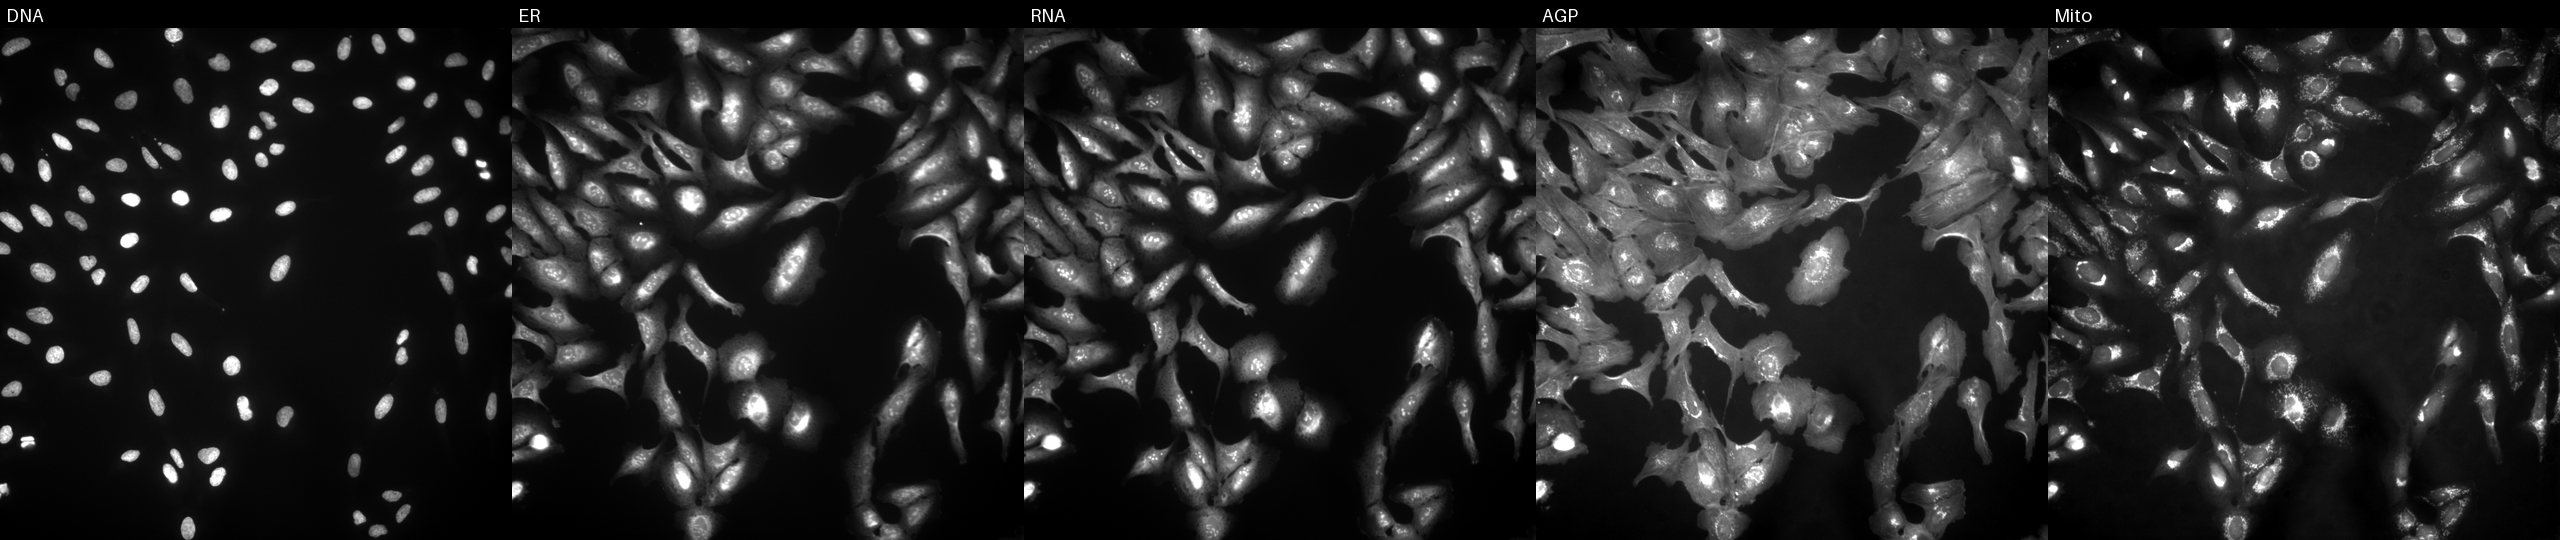
High-content fluorescence microscopy (Cell Painting). Cell line: U2OS. Perturbation: transduced with an ORF construct for CKMT1A (JUMP id JCP2022_905331). The five panels, left to right, show Hoechst 33342, concanavalin A, SYTO 14, phalloidin and WGA, MitoTracker. Source 4, plate BR00123506, well I16.